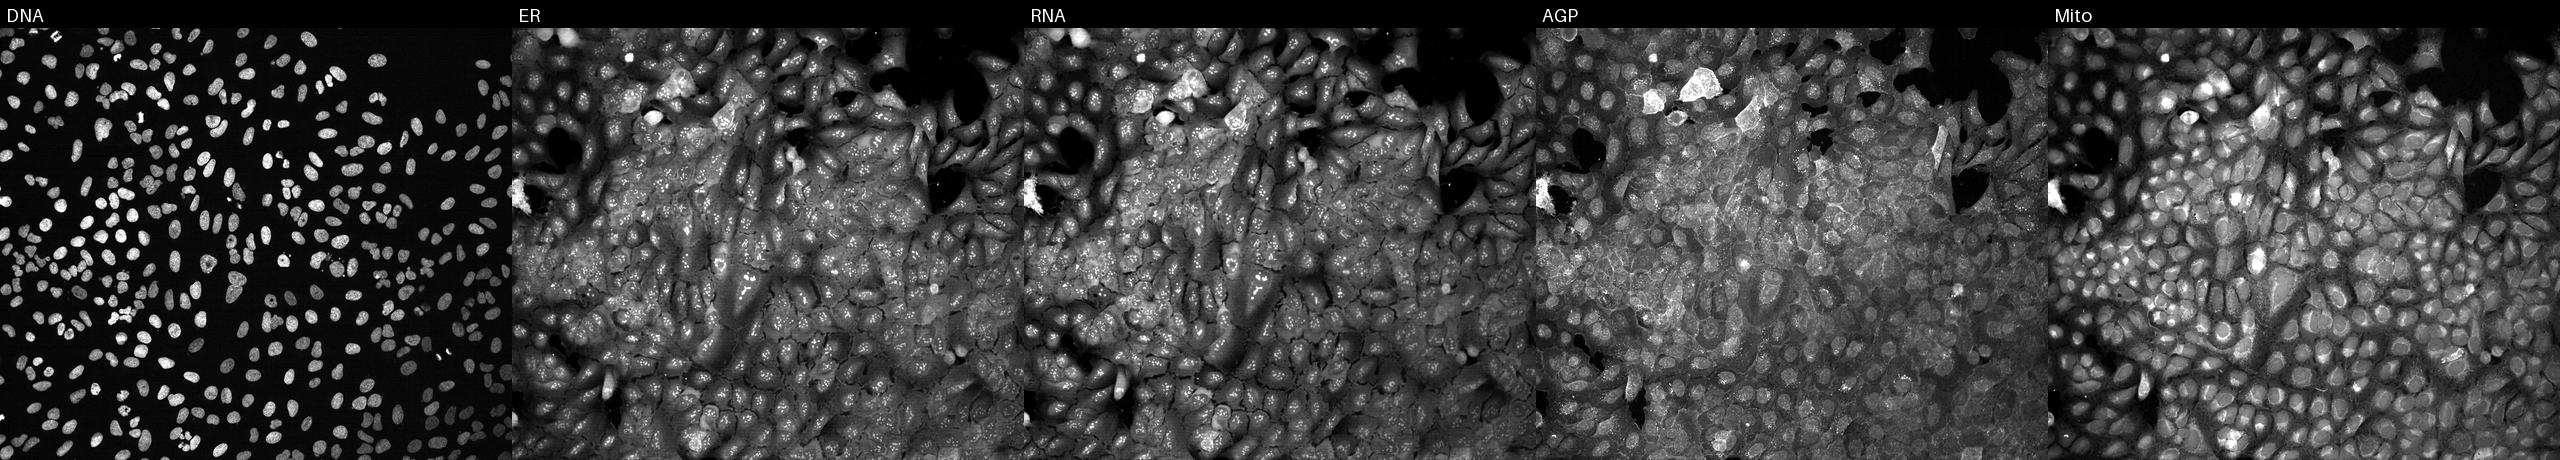
JUMP Cell Painting — CRISPR plate. U2OS cells CRISPR-edited to disrupt RDH14. Channels (left→right): Hoechst 33342, concanavalin A, SYTO 14, phalloidin and WGA, MitoTracker. Source 13, plate CP-CC9-R1-01, well C21.